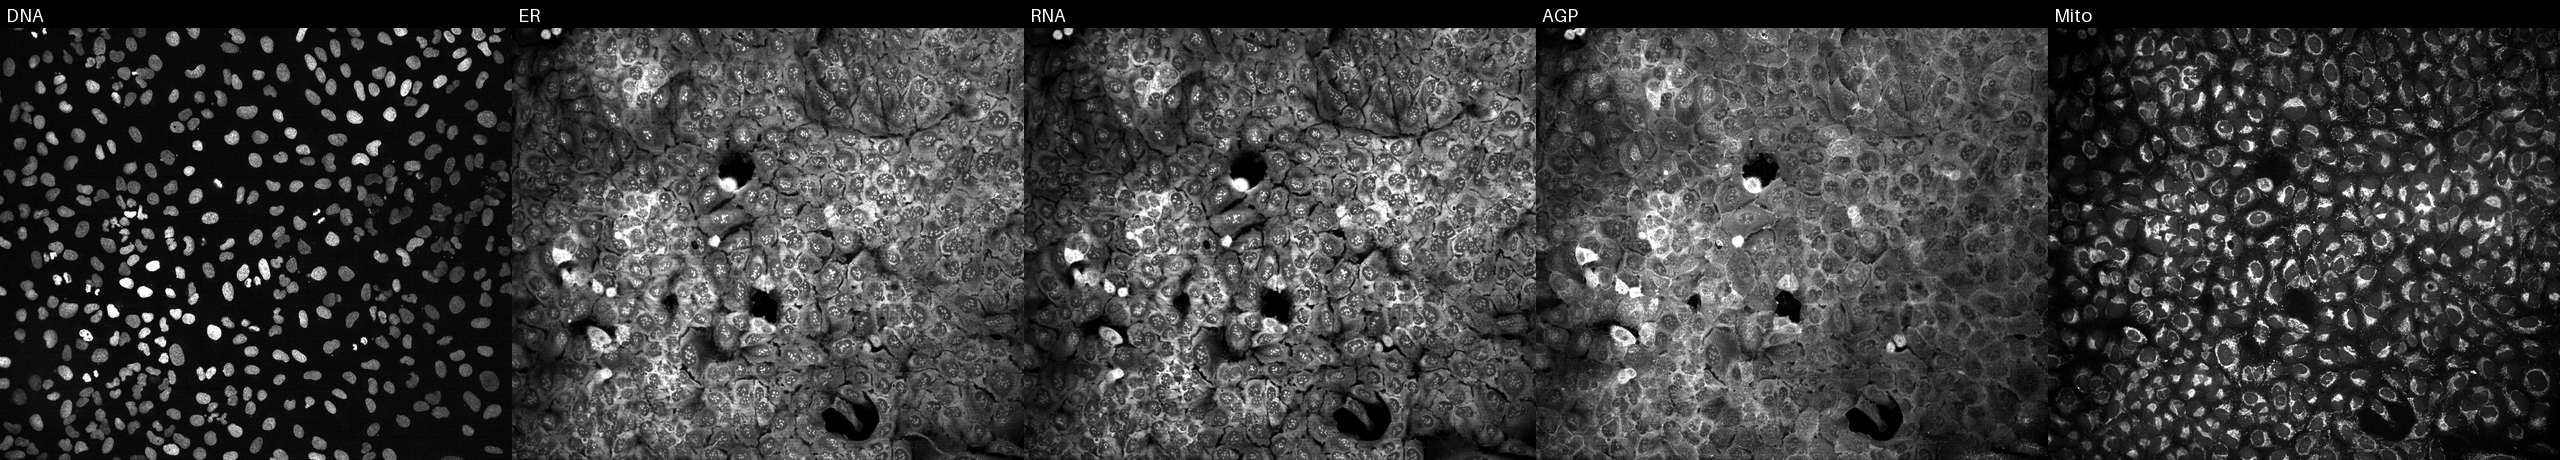
JUMP Cell Painting — CRISPR plate. U2OS cells following CRISPR knockout of KLRG1. From left to right: DNA, ER, RNA, AGP, and Mito.